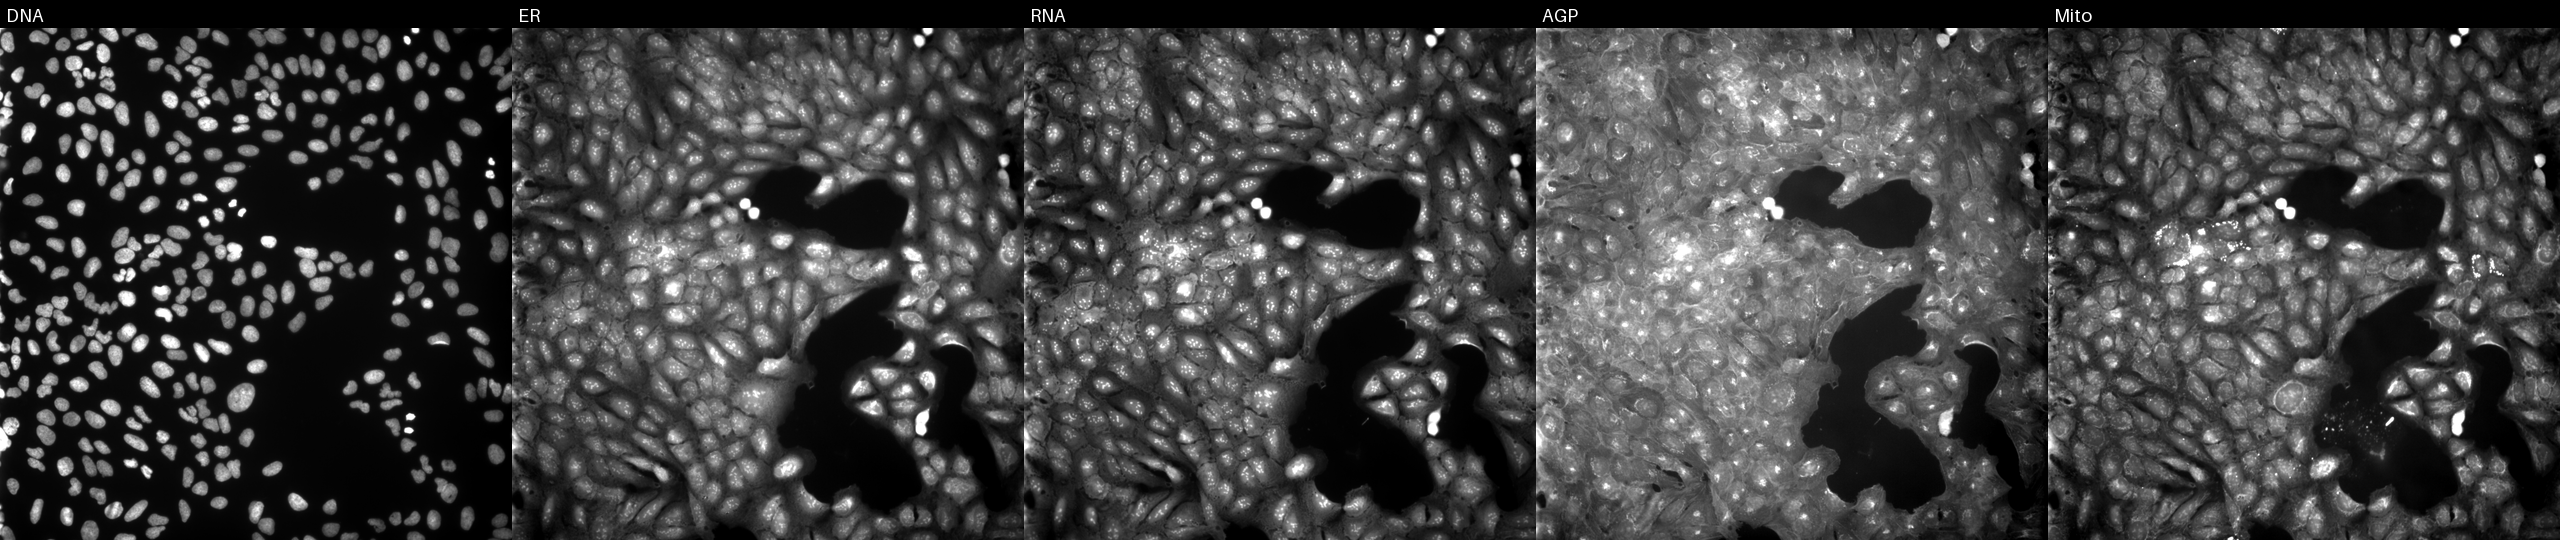
Five-channel Cell Painting image of U2OS cells treated with a small-molecule compound. Panels show, left to right, DNA (nuclei); ER (endoplasmic reticulum); RNA (nucleoli and cytoplasmic RNA); AGP (actin cytoskeleton, Golgi, and plasma membrane); Mito (mitochondria).